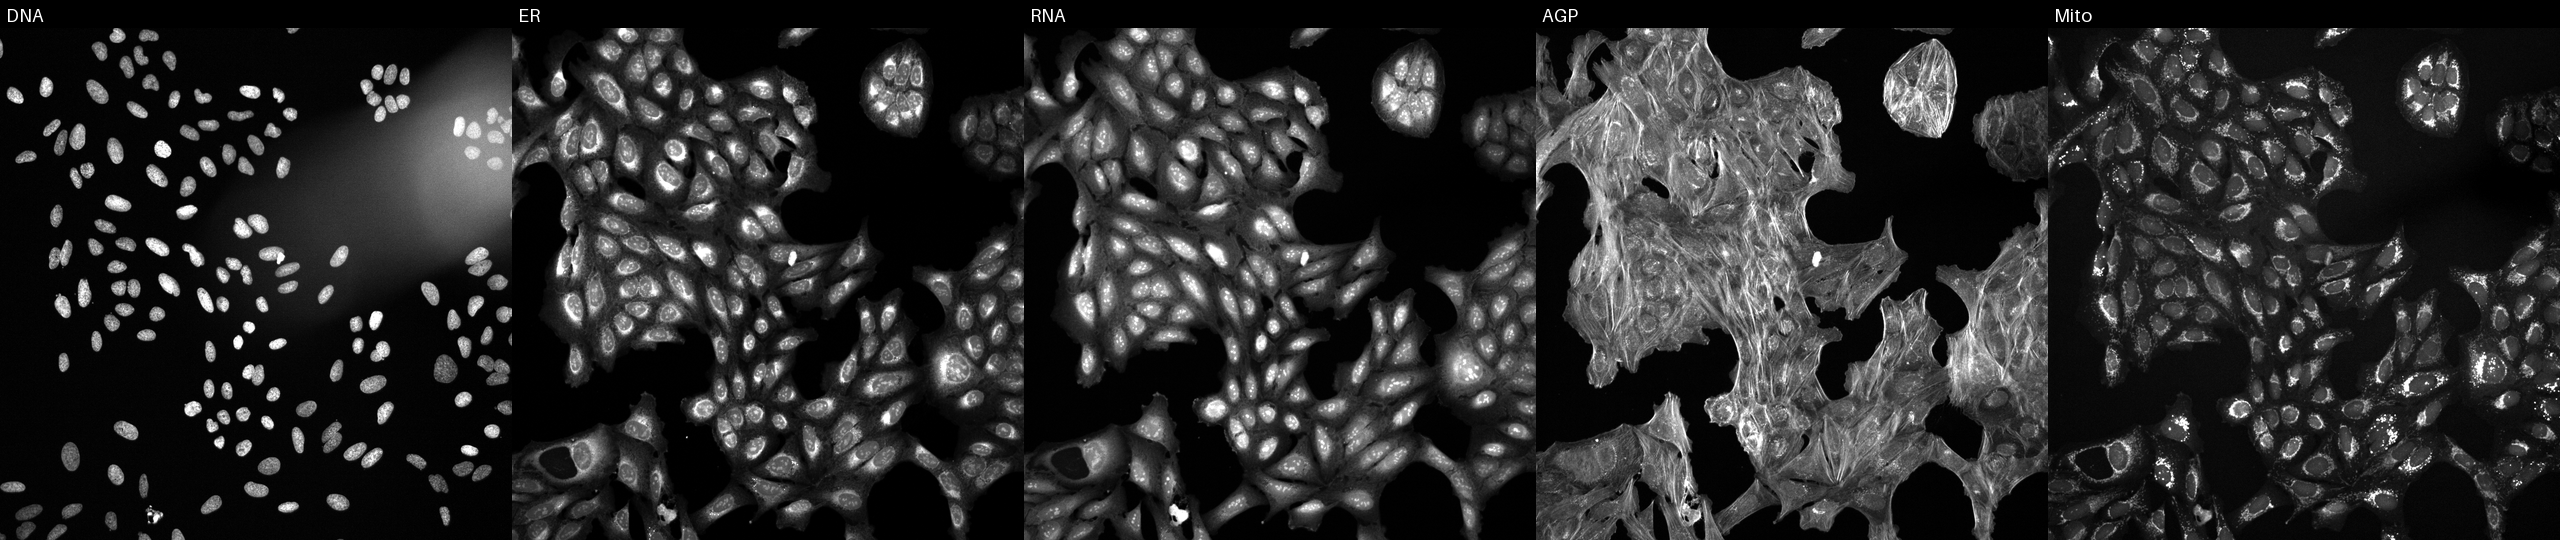
JUMP Cell Painting — TARGET2 plate. U2OS cells perturbed with a small-molecule compound (JUMP id JCP2022_020163). Panels show, left to right, DNA (nuclei); ER (endoplasmic reticulum); RNA (nucleoli and cytoplasmic RNA); AGP (actin cytoskeleton, Golgi, and plasma membrane); Mito (mitochondria).